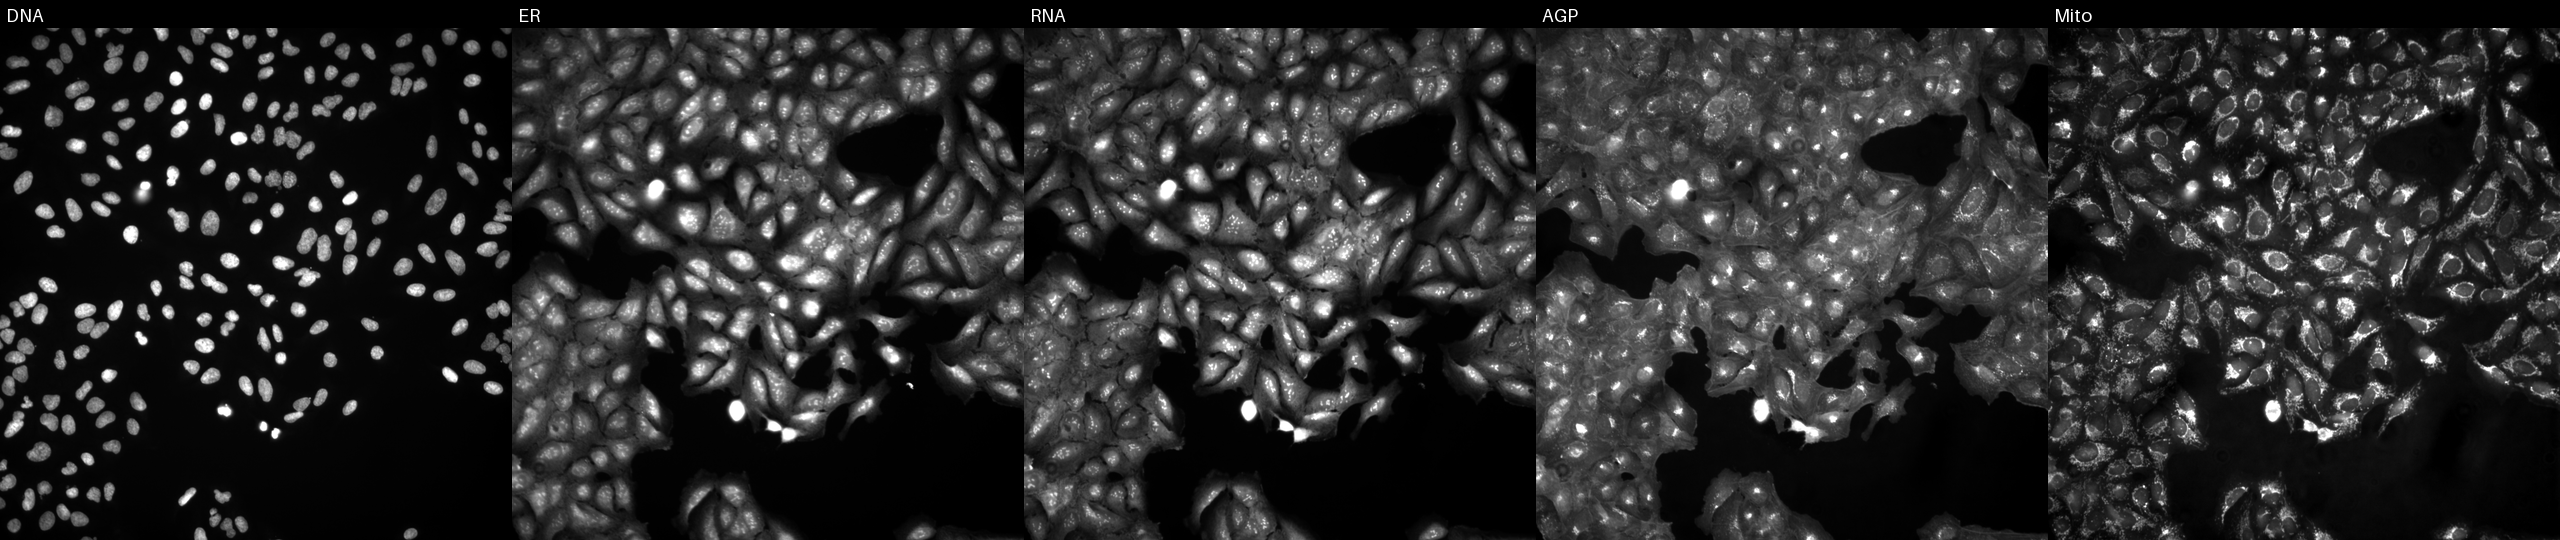
Five-channel Cell Painting image of U2OS cells in an empty control well (no perturbation) (JUMP id JCP2022_999999). The five panels, left to right, show DNA, ER, RNA, AGP, and Mito.